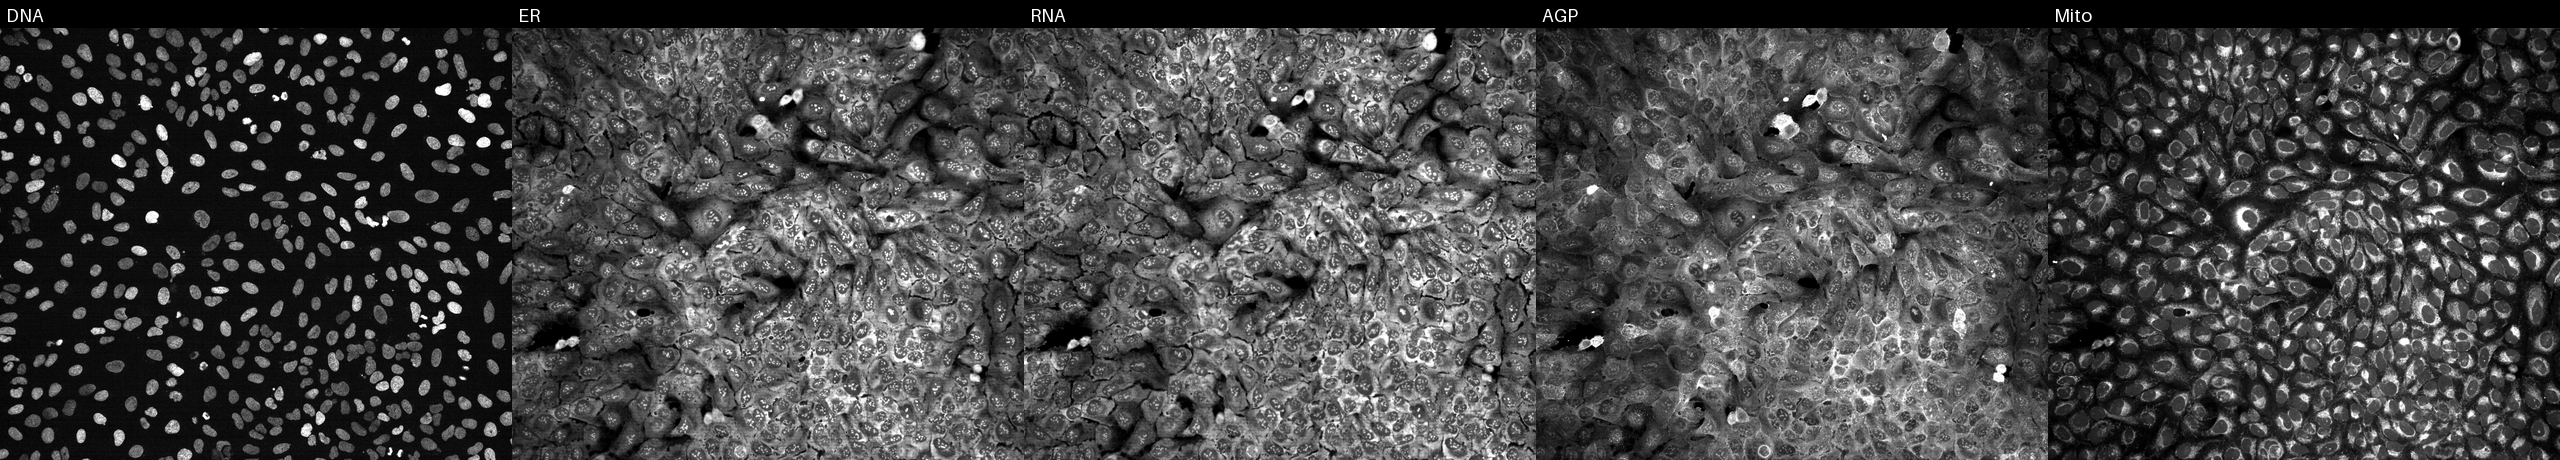
High-content fluorescence microscopy (Cell Painting). Cell line: U2OS. Perturbation: following CRISPR knockout of PNMT. The five panels, left to right, show Hoechst 33342, concanavalin A, SYTO 14, phalloidin and WGA, MitoTracker. Source 13, plate CP-CC9-R4-03, well G12.